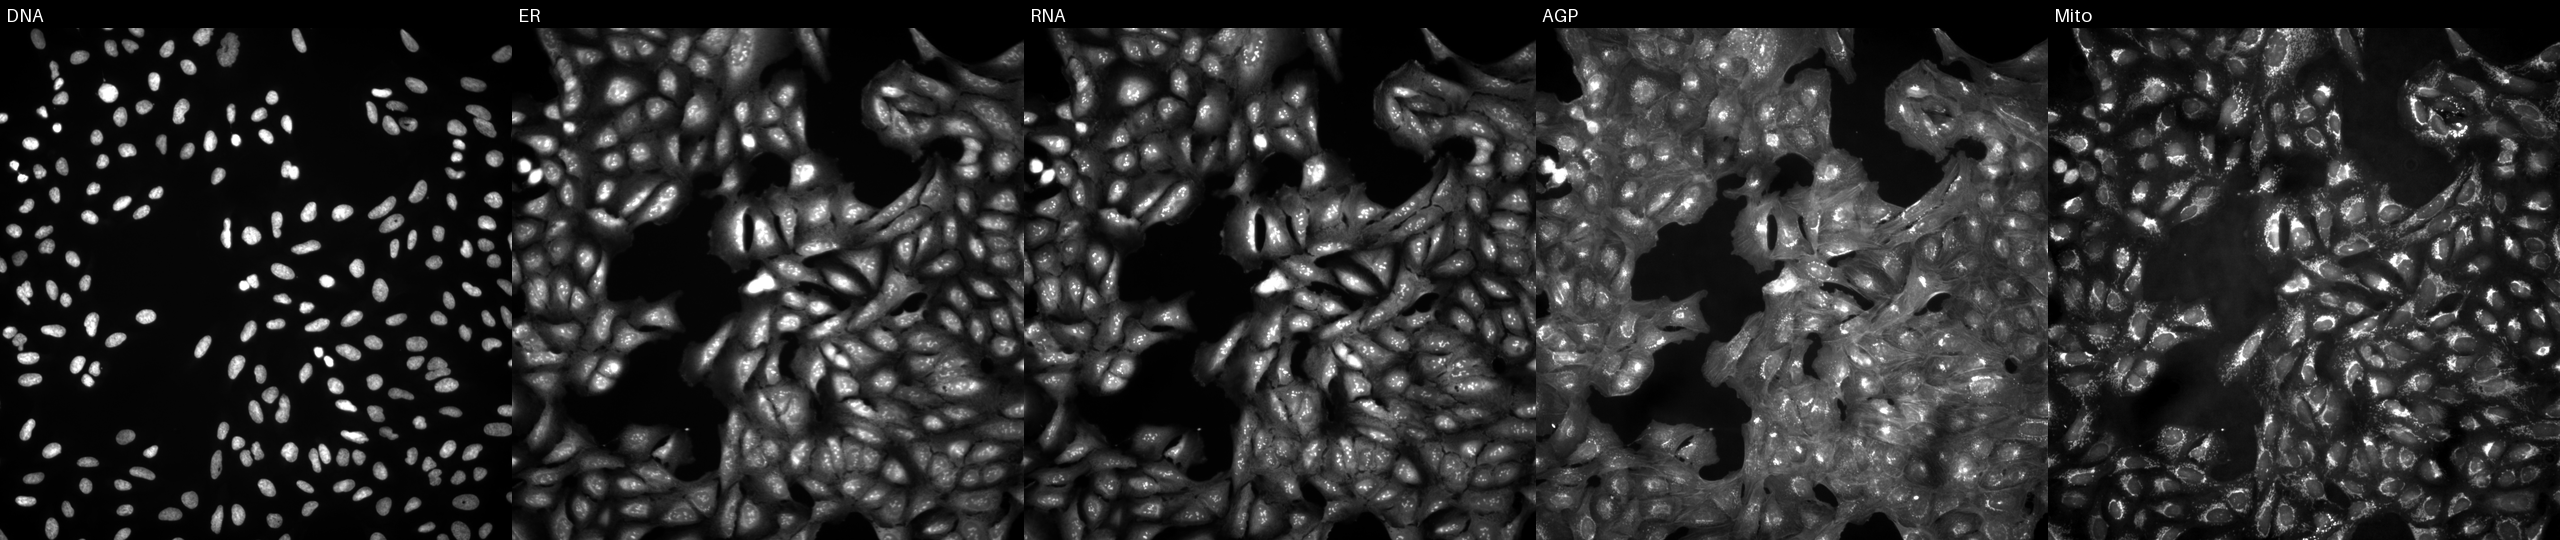
JUMP Cell Painting — ORF plate. U2OS cells in an empty control well (no perturbation) (JUMP id JCP2022_999999). From left to right: DNA (nuclei); ER (endoplasmic reticulum); RNA (nucleoli and cytoplasmic RNA); AGP (actin cytoskeleton, Golgi, and plasma membrane); Mito (mitochondria).